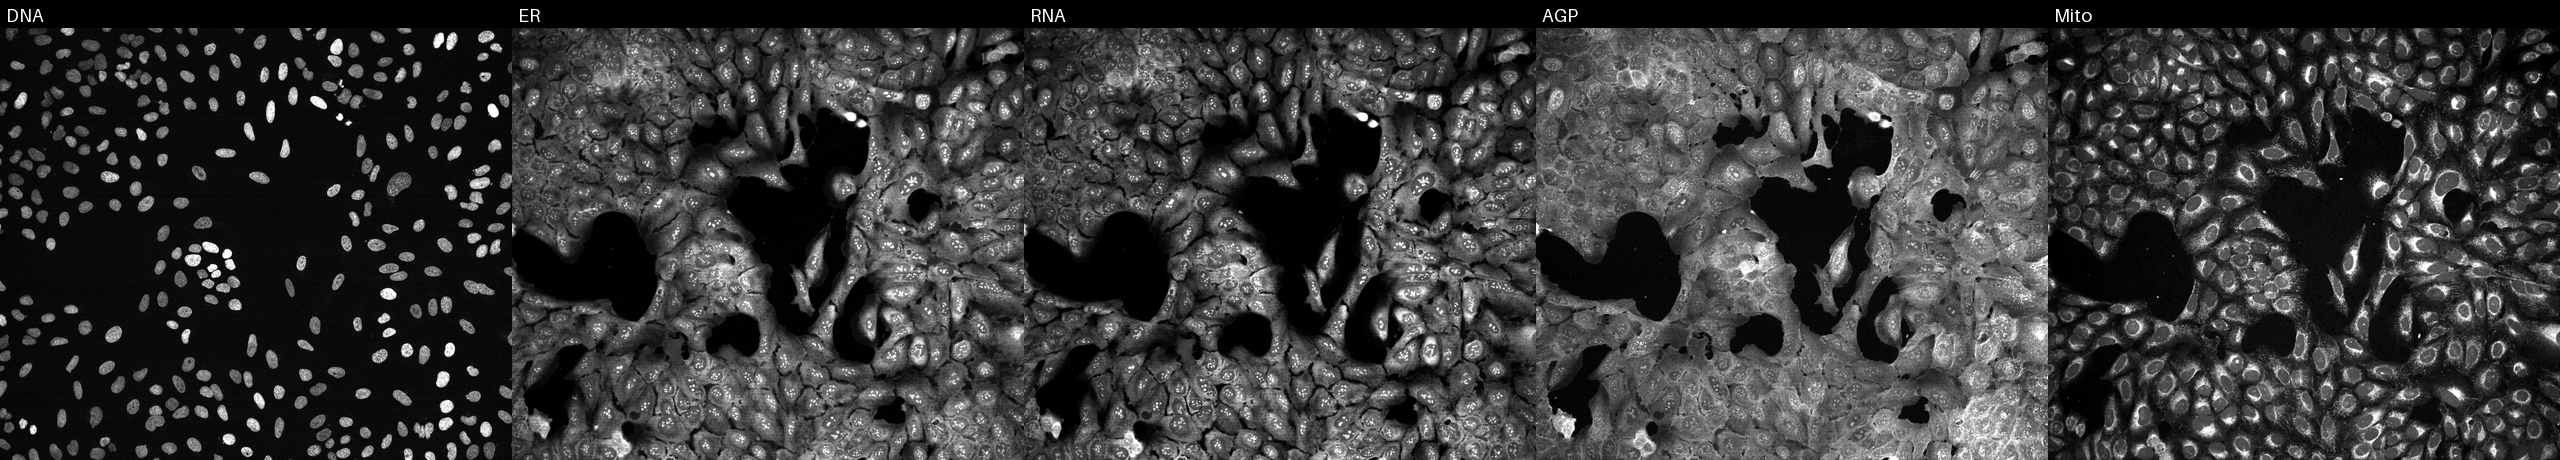
U2OS cells, Cell Painting assay, with DDX47 knocked out by CRISPR. Panels show, left to right, Hoechst 33342, concanavalin A, SYTO 14, phalloidin and WGA, MitoTracker. Each panel is percentile-stretched 16-bit fluorescence.